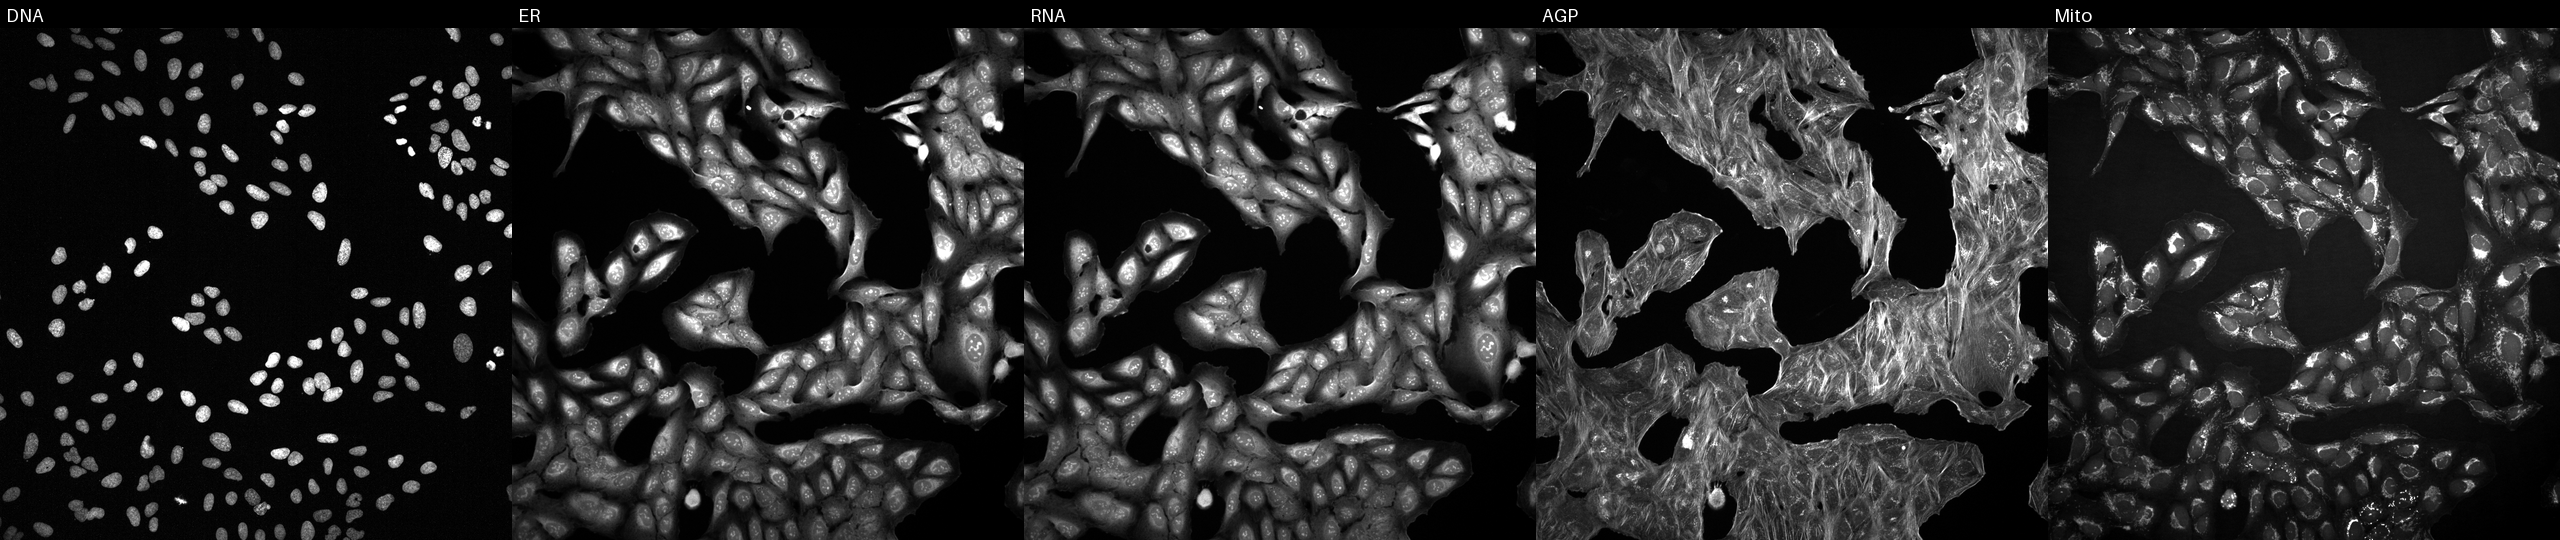
Five-channel Cell Painting image of U2OS cells treated with a small-molecule compound (InChIKey HWBWGPLDLMCOHN-UHFFFAOYSA-N). Channels (left→right): Hoechst 33342, concanavalin A, SYTO 14, phalloidin and WGA, MitoTracker. Source 2, plate 1053601763, well M11.